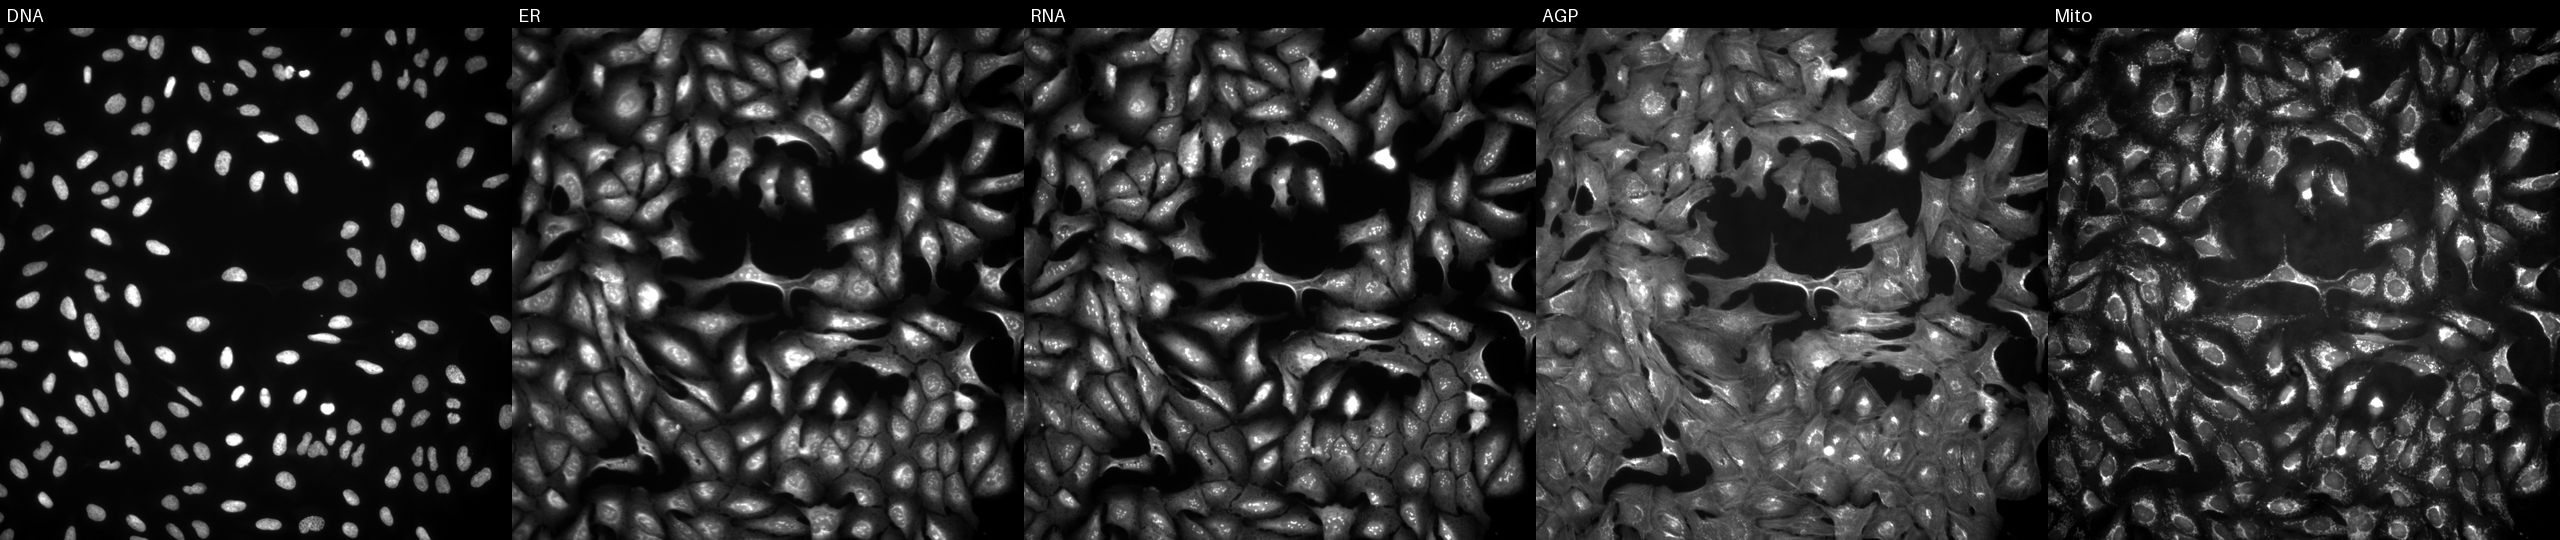
From left to right: DNA (nuclei); ER (endoplasmic reticulum); RNA (nucleoli and cytoplasmic RNA); AGP (actin cytoskeleton, Golgi, and plasma membrane); Mito (mitochondria). U2OS osteosarcoma cells transduced with a failed ORF construct (JUMP BAD CONSTRUCT marker). Cell Painting assay, JUMP-CP dataset. Source 4, plate BR00123509, well L04.